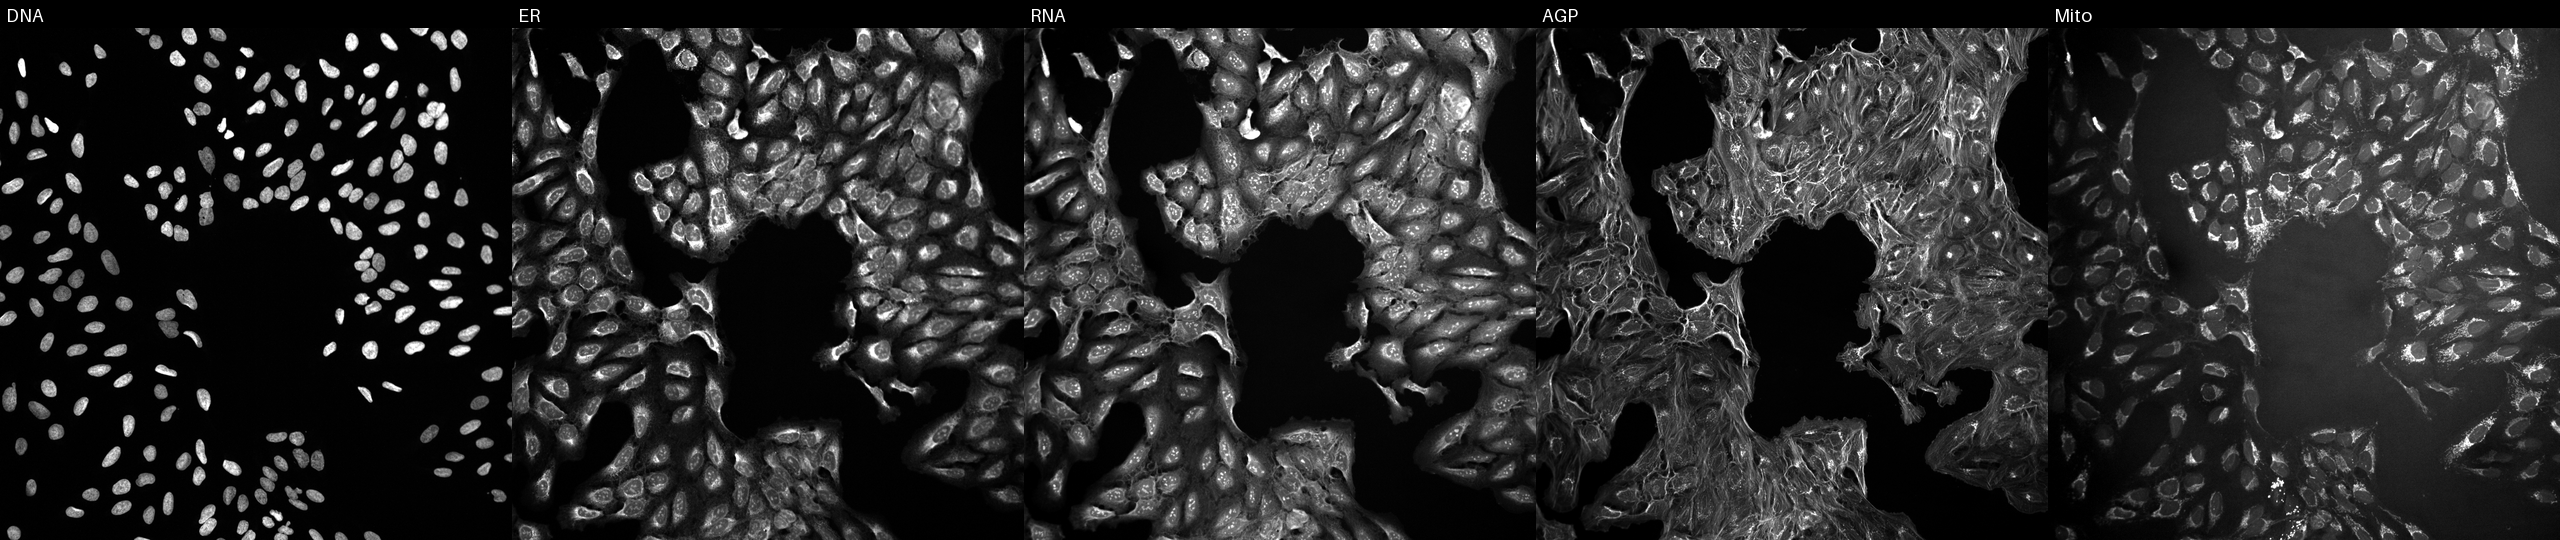
High-content fluorescence microscopy (Cell Painting). Cell line: U2OS. Perturbation: treated with a small-molecule compound (InChIKey BLBZZCBSRUNREQ-UHFFFAOYSA-N). Panels show, left to right, DNA, ER, RNA, AGP, and Mito. Source 10, plate Dest210531-152324, well M16.